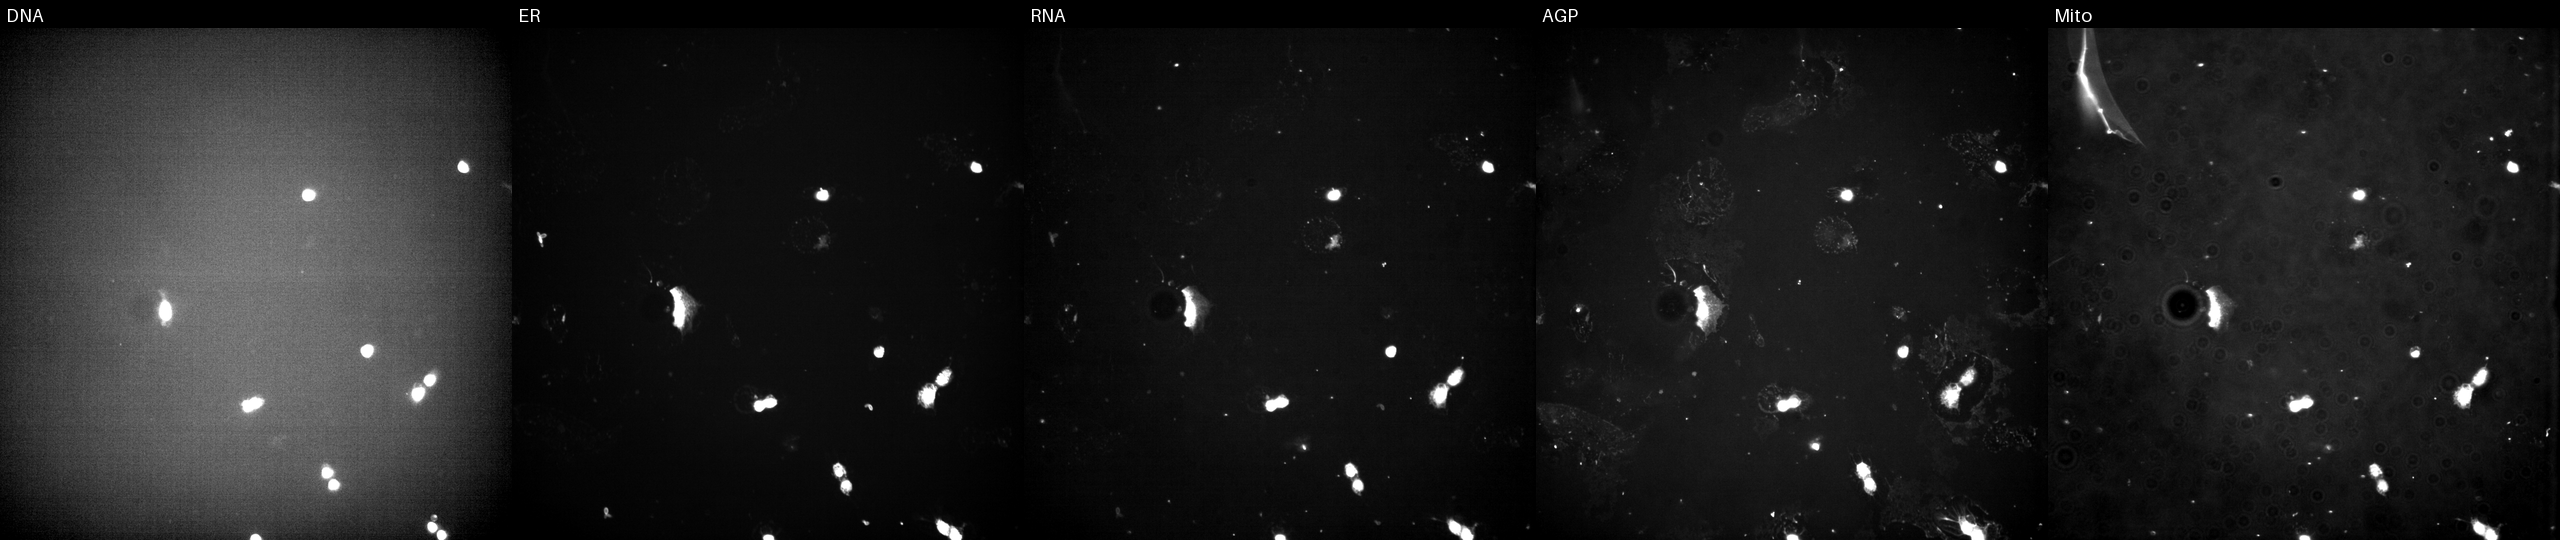
From left to right: DNA (nuclei); ER (endoplasmic reticulum); RNA (nucleoli and cytoplasmic RNA); AGP (actin cytoskeleton, Golgi, and plasma membrane); Mito (mitochondria). U2OS osteosarcoma cells exposed to a small-molecule compound (InChIKey CANBMWXJDLUDFF-UHFFFAOYSA-N) (JUMP id JCP2022_009867). Cell Painting assay, JUMP-CP dataset.